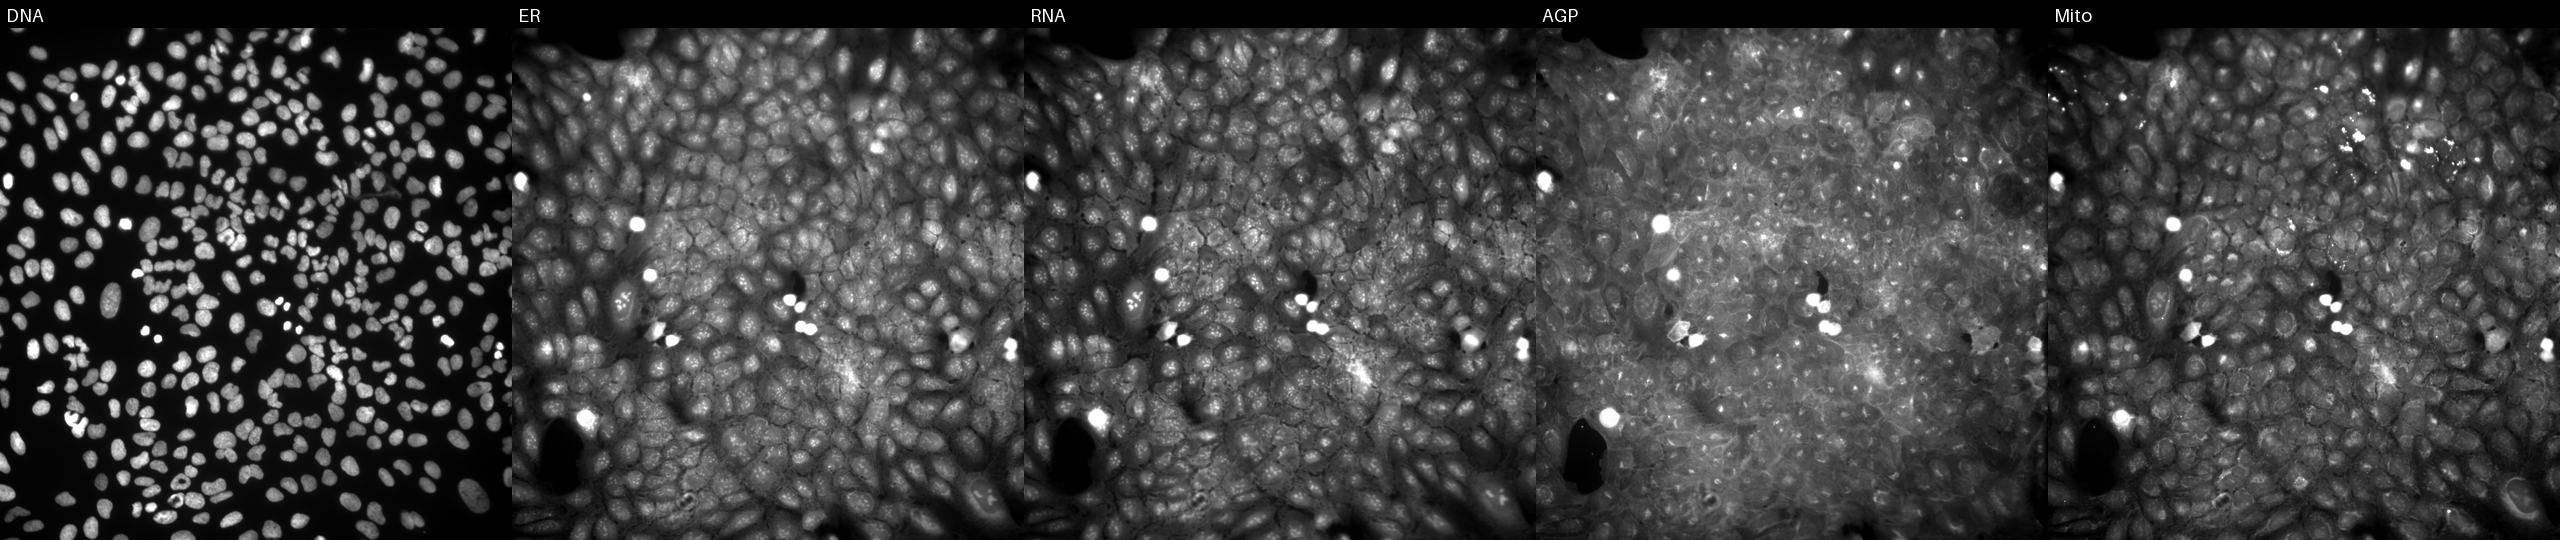
High-content fluorescence microscopy (Cell Painting). Cell line: U2OS. Perturbation: perturbed with a small-molecule compound (InChIKey QXCTXPHWAZBNCY-UHFFFAOYSA-N). From left to right: DNA (nuclei); ER (endoplasmic reticulum); RNA (nucleoli and cytoplasmic RNA); AGP (actin cytoskeleton, Golgi, and plasma membrane); Mito (mitochondria). Source 9, plate GR00003382, well AA28.